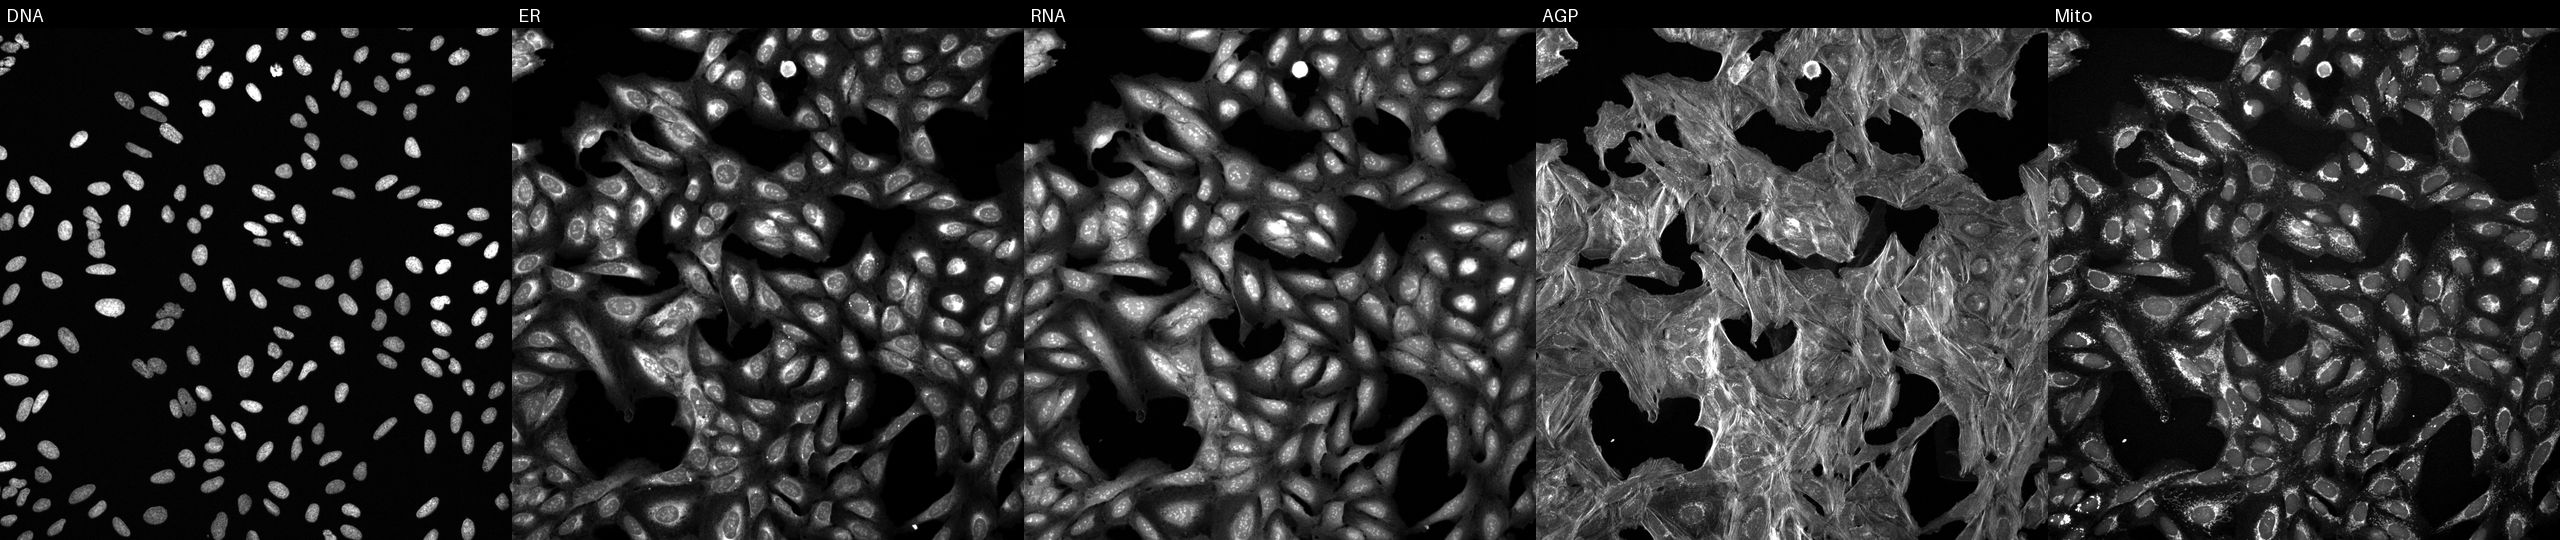
JUMP Cell Painting — COMPOUND plate. U2OS cells exposed to a small-molecule compound (InChIKey VLTYKFDXAMIKPV-UHFFFAOYSA-N). The five panels, left to right, show Hoechst 33342, concanavalin A, SYTO 14, phalloidin and WGA, MitoTracker.